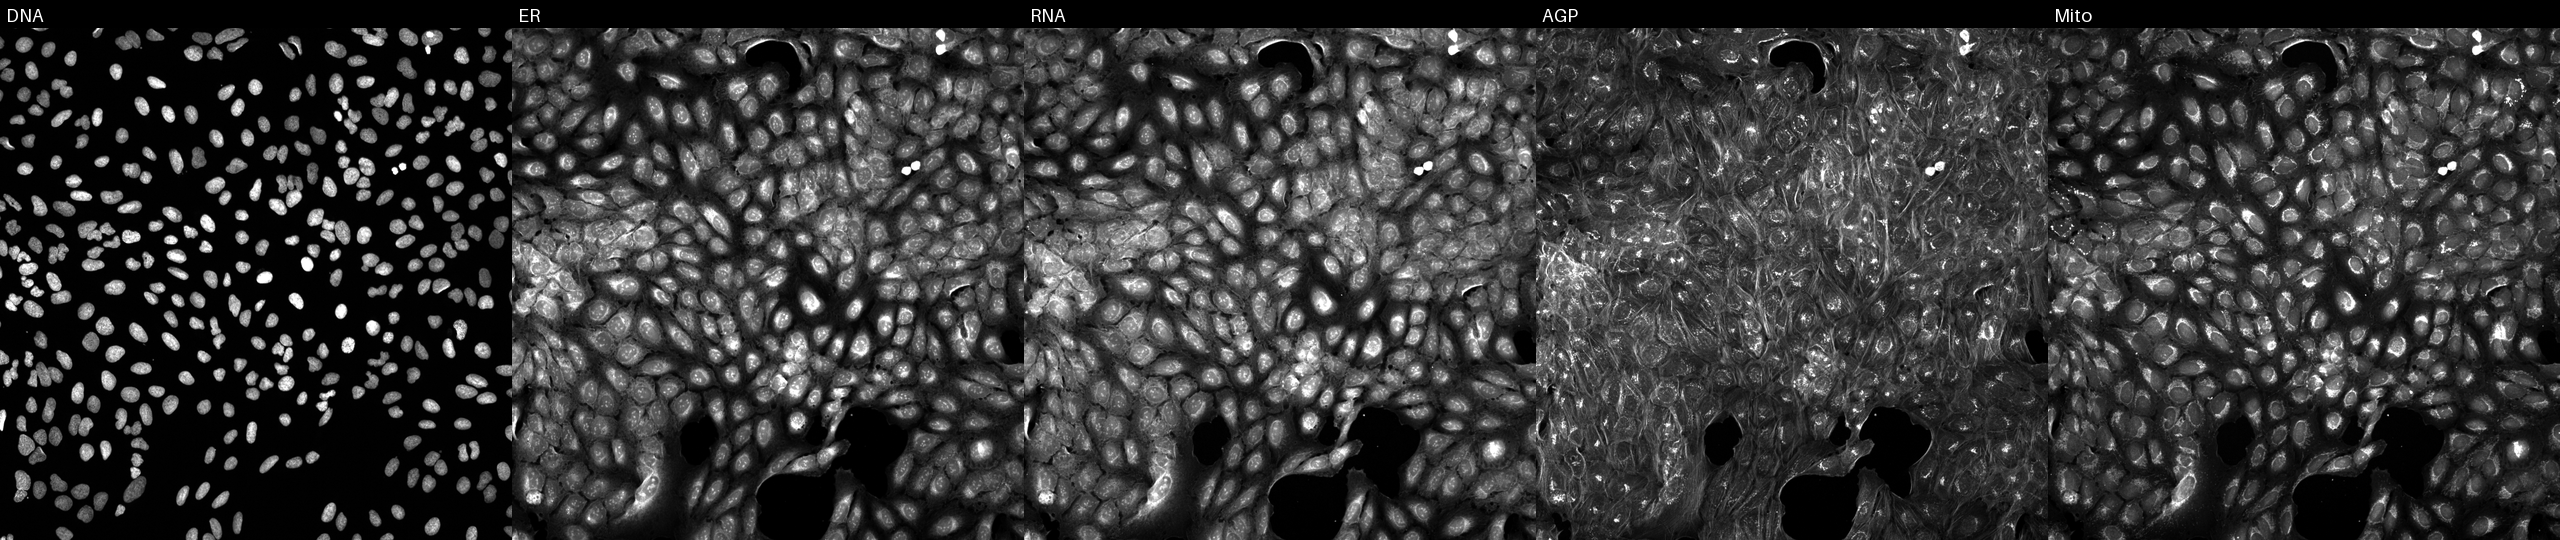
This image strip shows the five Cell Painting channels for a single field of U2OS cells perturbed with a small-molecule compound (InChIKey YWVWTKBNVAUAKG-UHFFFAOYSA-N) (JUMP id JCP2022_111389). The five panels, left to right, show DNA, ER, RNA, AGP, and Mito.